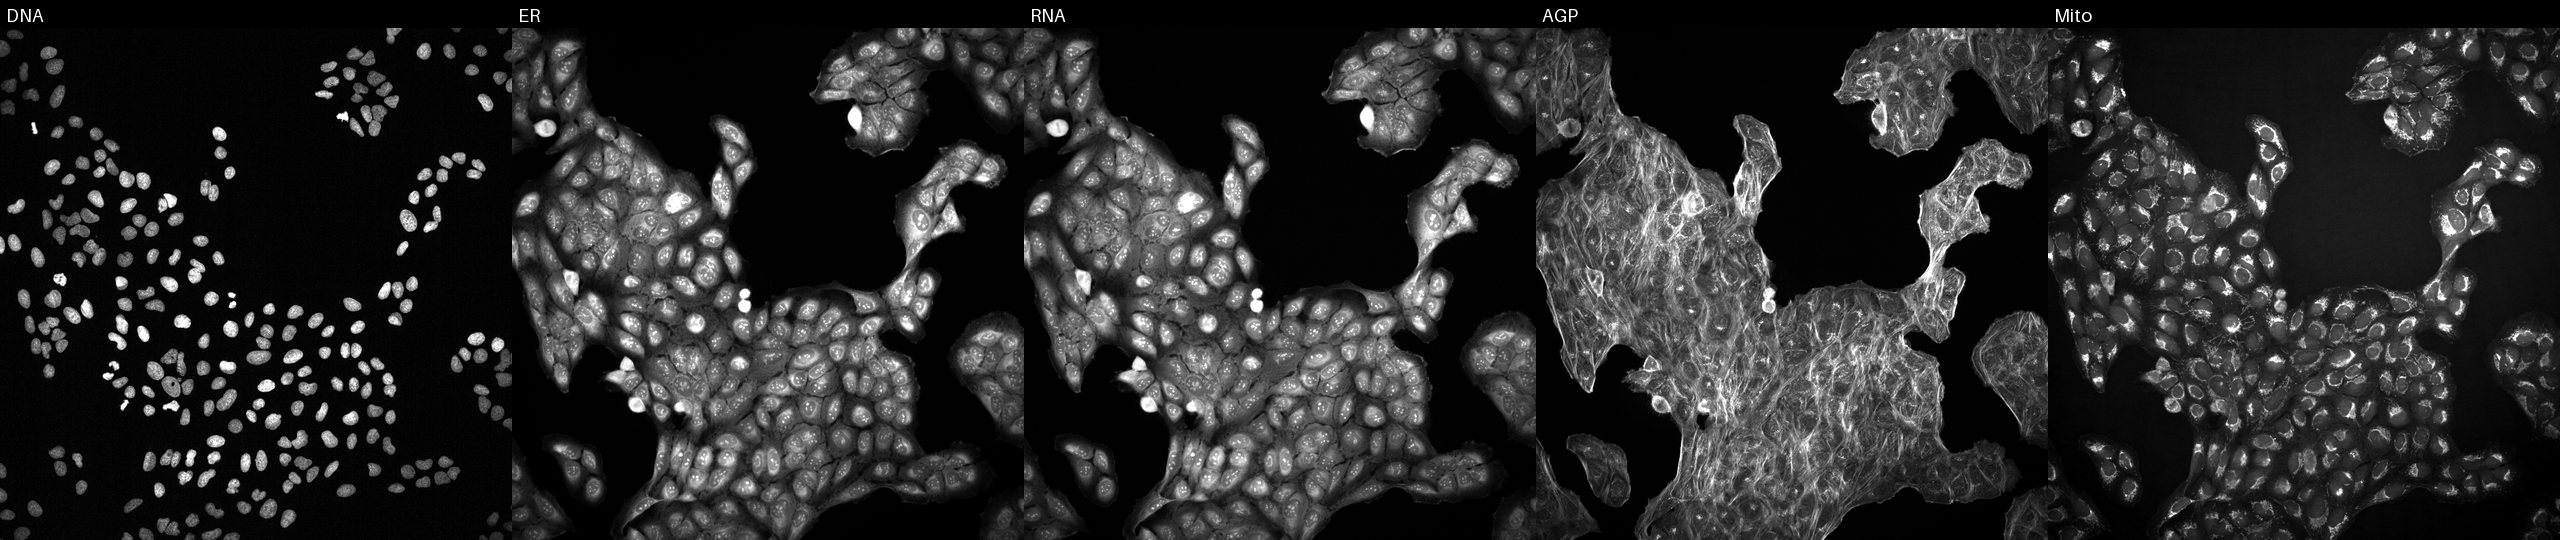
This image strip shows the five Cell Painting channels for a single field of U2OS cells with an unidentified perturbation (not annotated in JUMP metadata). The five panels, left to right, show DNA (nuclei); ER (endoplasmic reticulum); RNA (nucleoli and cytoplasmic RNA); AGP (actin cytoskeleton, Golgi, and plasma membrane); Mito (mitochondria).